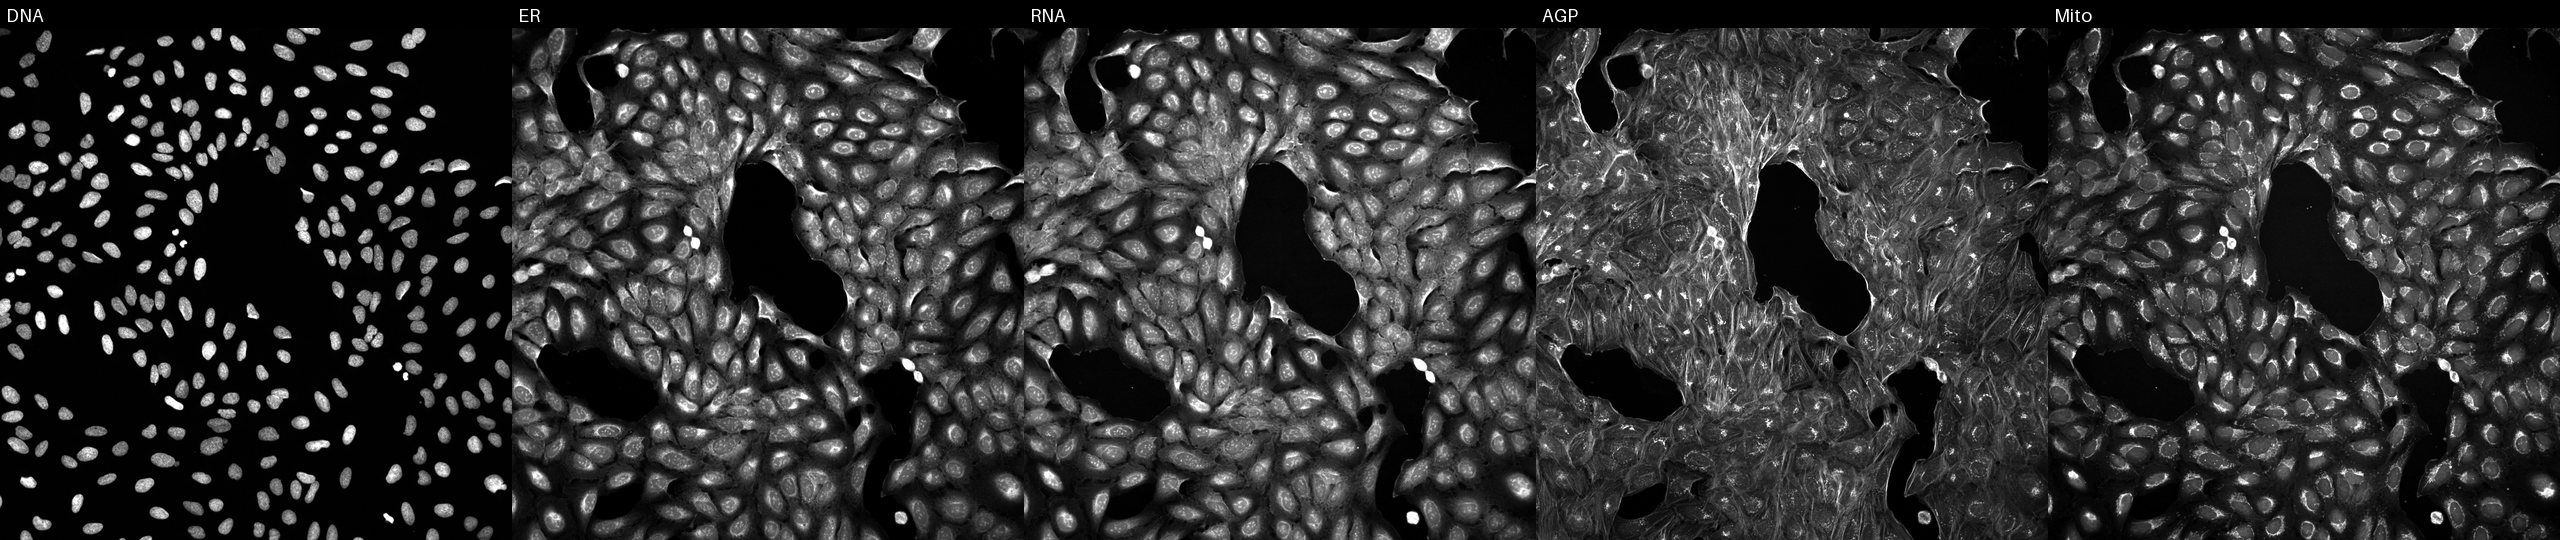
Five-channel Cell Painting image of U2OS cells perturbed with a small-molecule compound (InChIKey HCRKCZRJWPKOAR-UHFFFAOYSA-N). From left to right: DNA, ER, RNA, AGP, and Mito. Source 5, plate ACPJUM051, well B19.